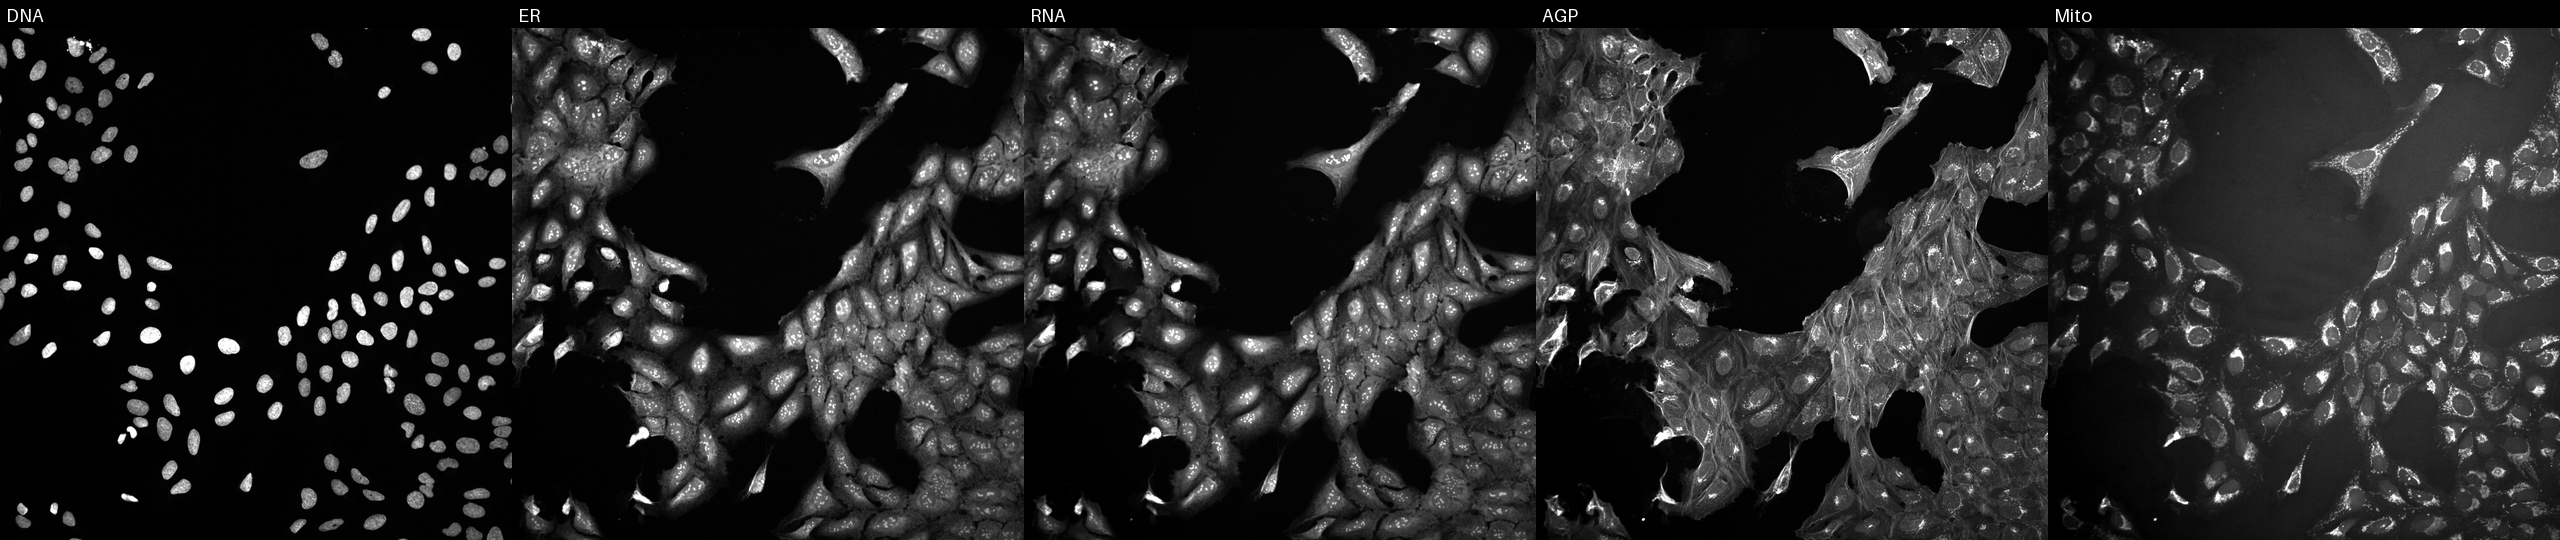
JUMP Cell Painting — COMPOUND plate. U2OS cells untreated (empty-well control) (JUMP id JCP2022_999999). The five panels, left to right, show DNA (nuclei); ER (endoplasmic reticulum); RNA (nucleoli and cytoplasmic RNA); AGP (actin cytoskeleton, Golgi, and plasma membrane); Mito (mitochondria).